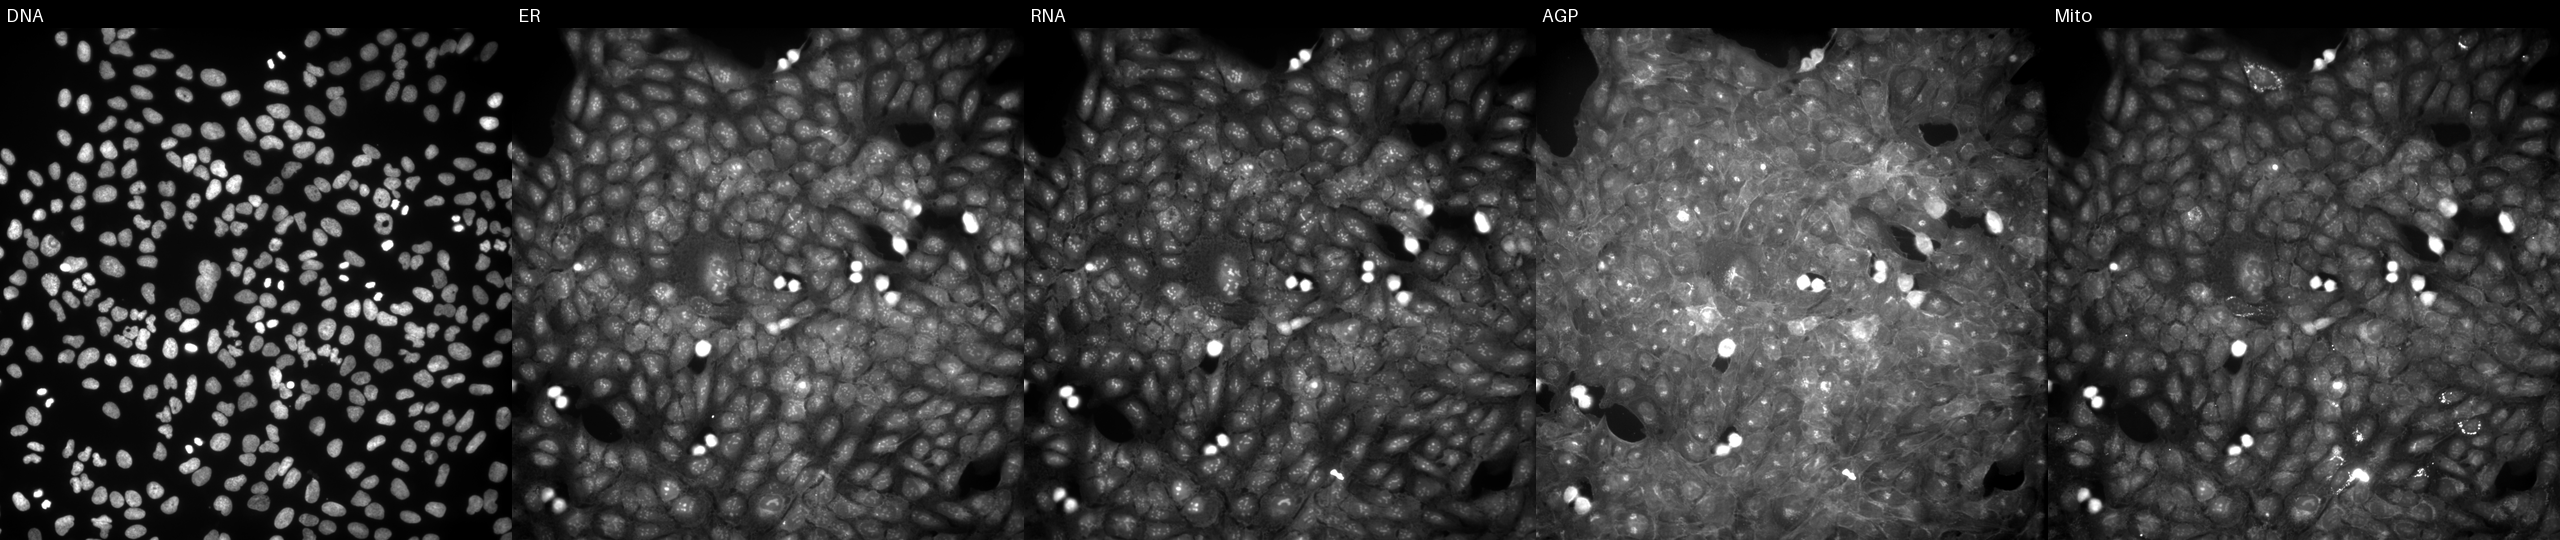
High-content fluorescence microscopy (Cell Painting). Cell line: U2OS. Perturbation: exposed to a small-molecule compound [SMILES: CCNC(=O)Cc1c(O)n(CC)c(=S)n1NC(=O)c1ccccc1] (JUMP id JCP2022_077256). Channels (left→right): Hoechst 33342, concanavalin A, SYTO 14, phalloidin and WGA, MitoTracker.